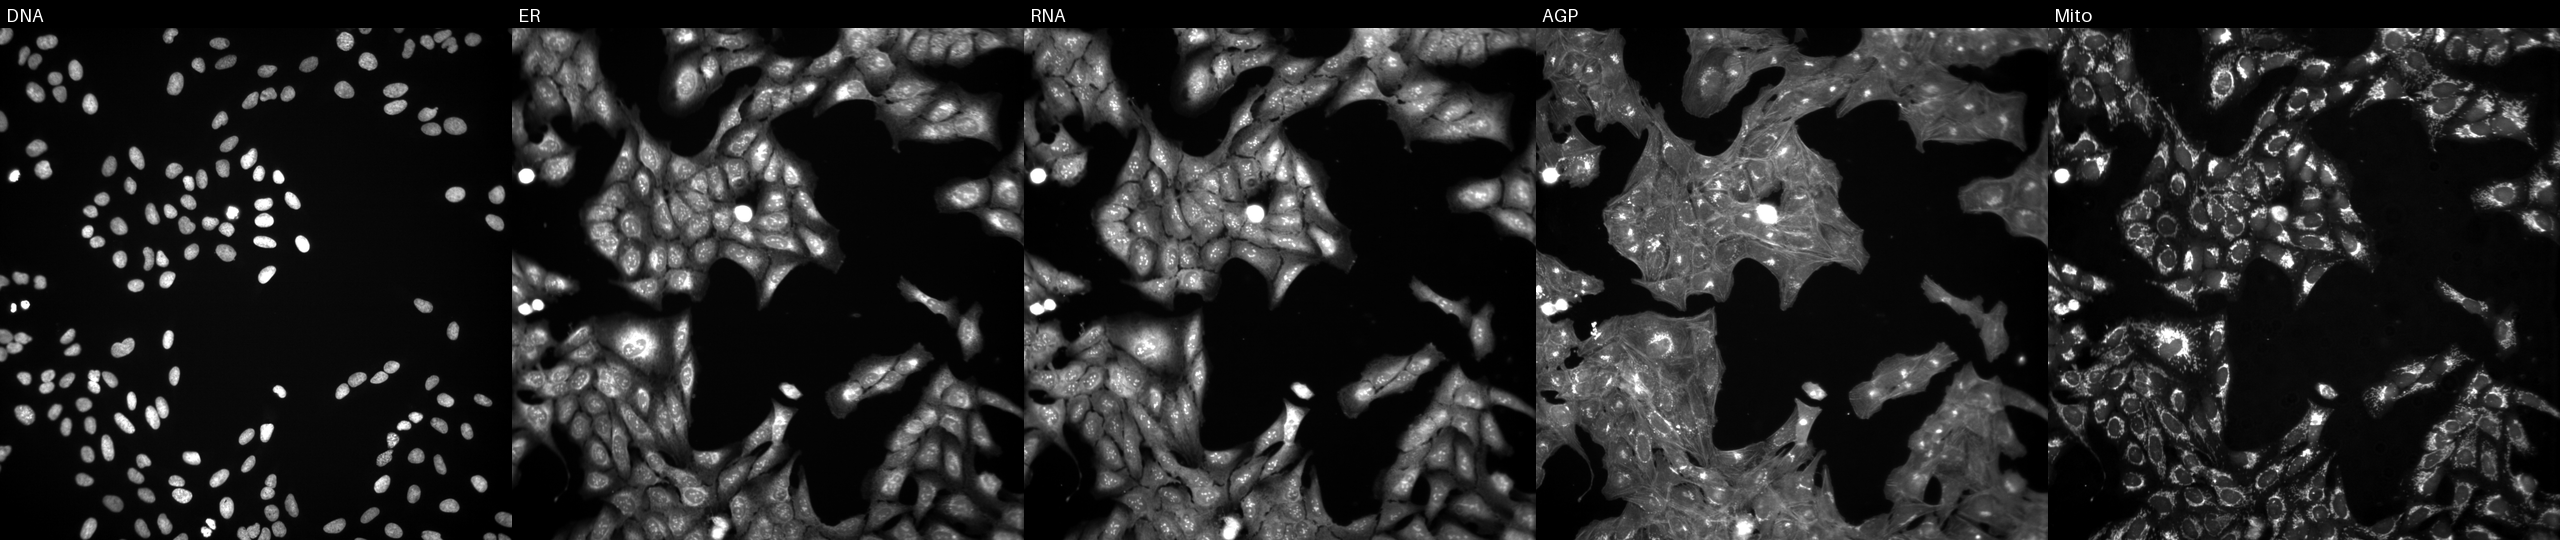
JUMP Cell Painting — COMPOUND plate. U2OS cells exposed to the positive-control compound dexamethasone (JUMP id JCP2022_025848). Panels show, left to right, Hoechst 33342, concanavalin A, SYTO 14, phalloidin and WGA, MitoTracker.